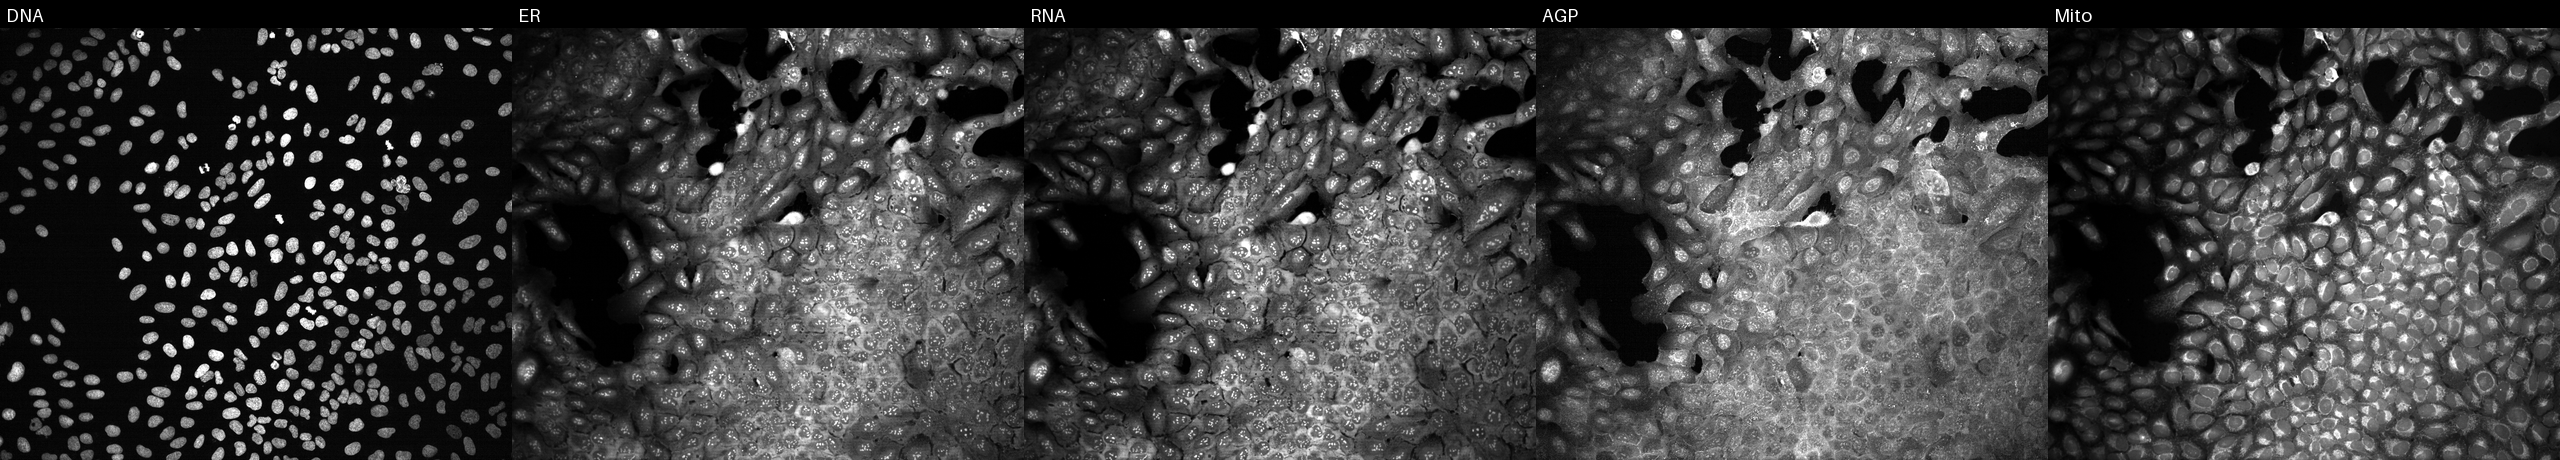
U2OS cells, Cell Painting assay, with a non-targeting CRISPR guide (negative control) (JUMP id JCP2022_800002). Panels show, left to right, DNA (nuclei); ER (endoplasmic reticulum); RNA (nucleoli and cytoplasmic RNA); AGP (actin cytoskeleton, Golgi, and plasma membrane); Mito (mitochondria). Each panel is percentile-stretched 16-bit fluorescence.